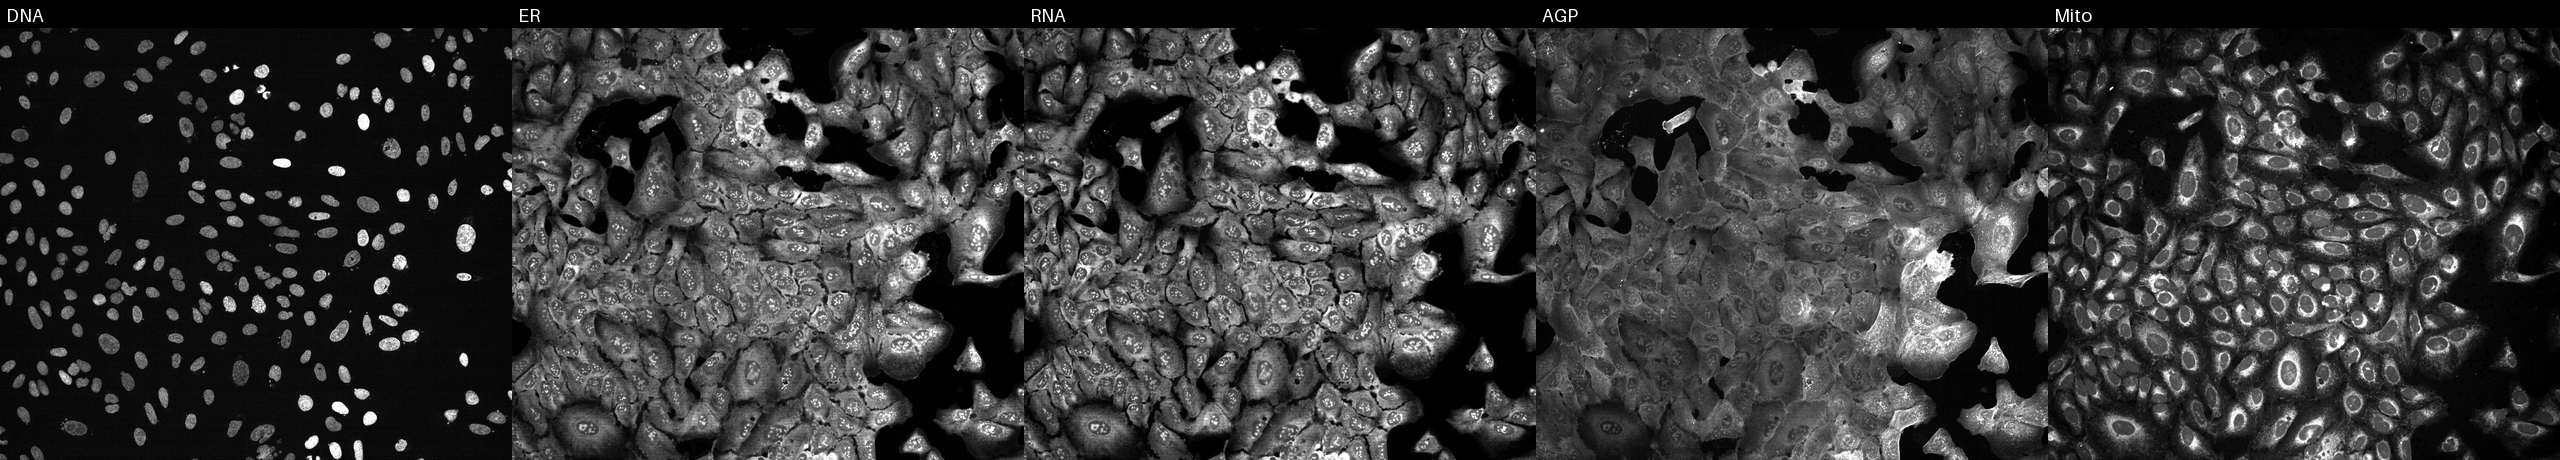
High-content fluorescence microscopy (Cell Painting). Cell line: U2OS. Perturbation: CRISPR-edited to disrupt DECR1. The five panels, left to right, show DNA (nuclei); ER (endoplasmic reticulum); RNA (nucleoli and cytoplasmic RNA); AGP (actin cytoskeleton, Golgi, and plasma membrane); Mito (mitochondria).